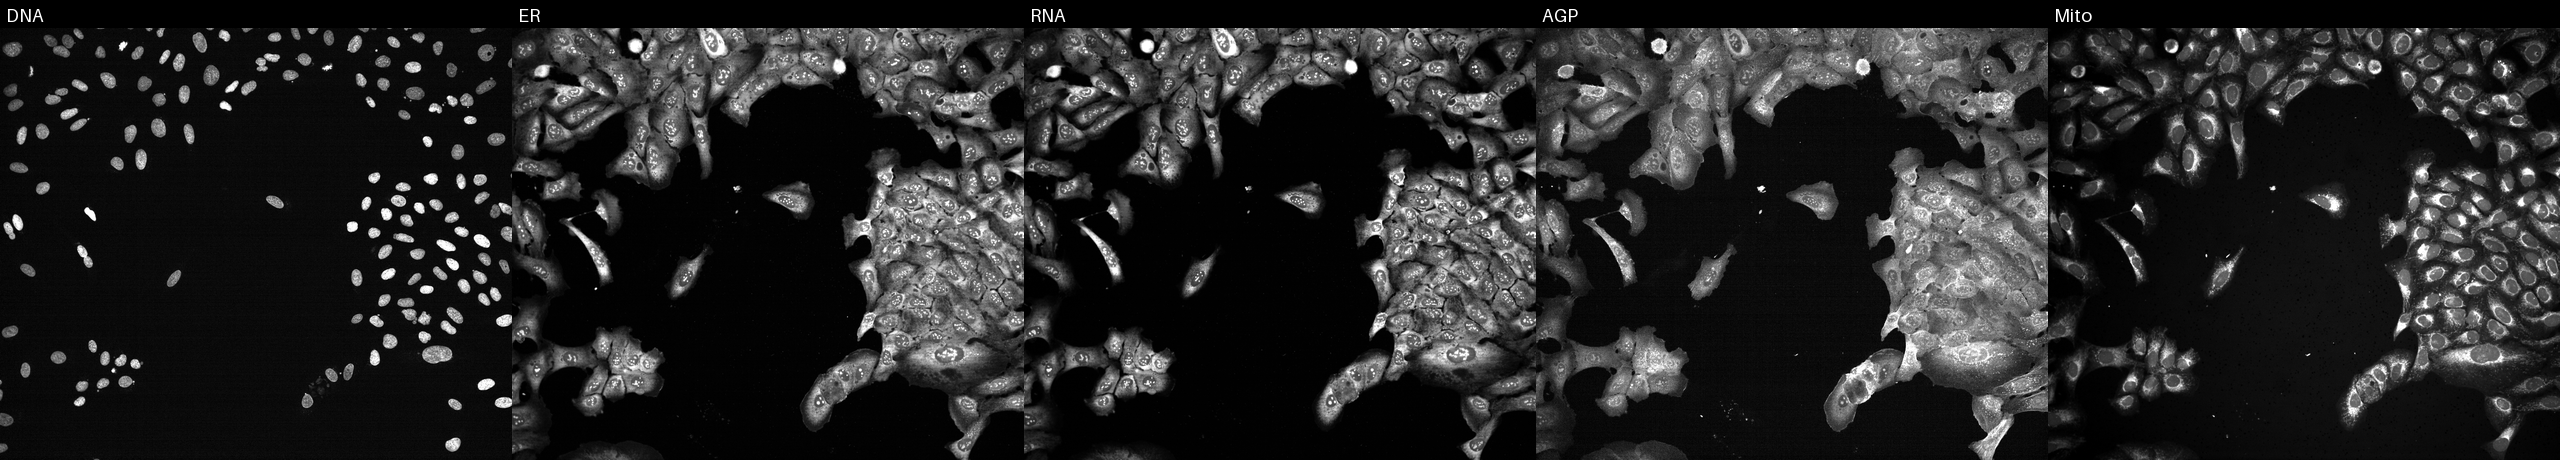
The five panels, left to right, show DNA, ER, RNA, AGP, and Mito. U2OS osteosarcoma cells following CRISPR knockout of S100A6 (JUMP id JCP2022_806160). Cell Painting assay, JUMP-CP dataset.